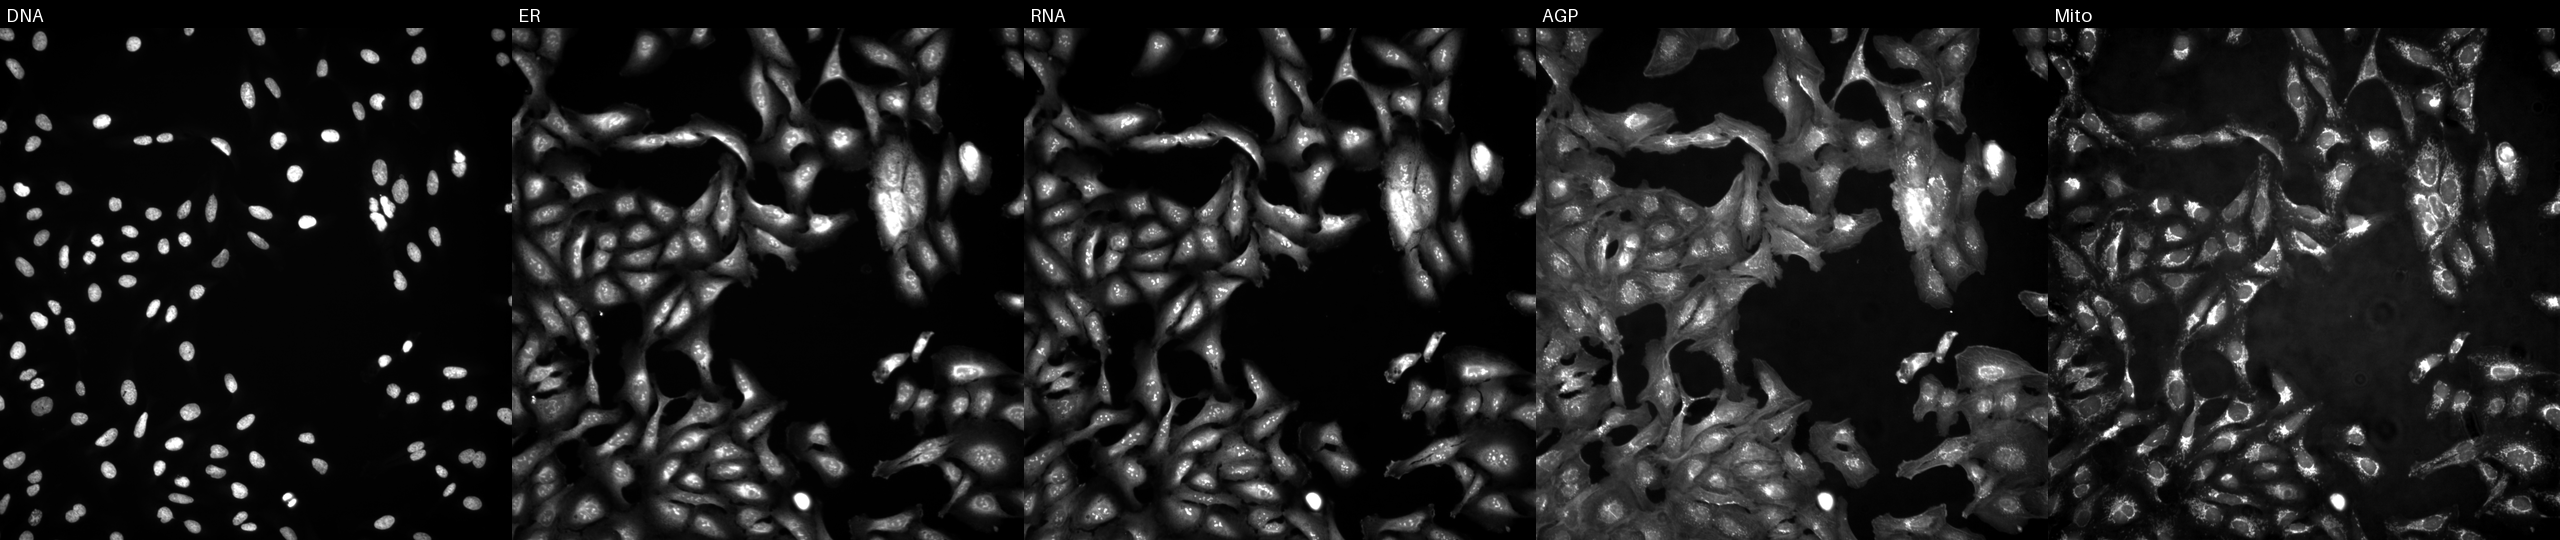
JUMP Cell Painting — ORF plate. U2OS cells in an empty control well (no perturbation). Channels (left→right): Hoechst 33342, concanavalin A, SYTO 14, phalloidin and WGA, MitoTracker.